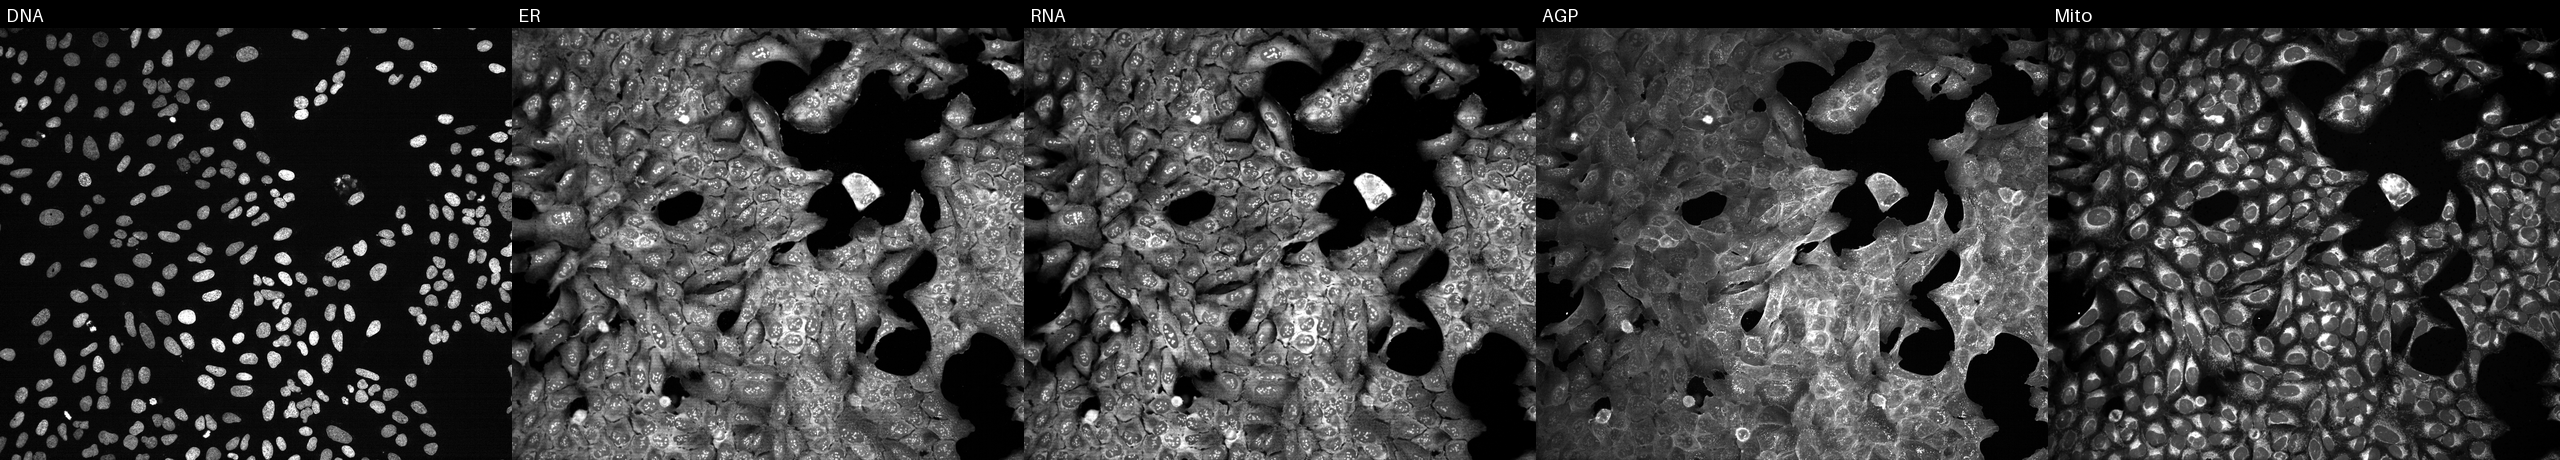
U2OS cells, Cell Painting assay, following CRISPR knockout of PSMB10 (JUMP id JCP2022_805617). The five panels, left to right, show DNA (nuclei); ER (endoplasmic reticulum); RNA (nucleoli and cytoplasmic RNA); AGP (actin cytoskeleton, Golgi, and plasma membrane); Mito (mitochondria). Each panel is percentile-stretched 16-bit fluorescence. Source 13, plate CP-CC9-R6-19, well E17.